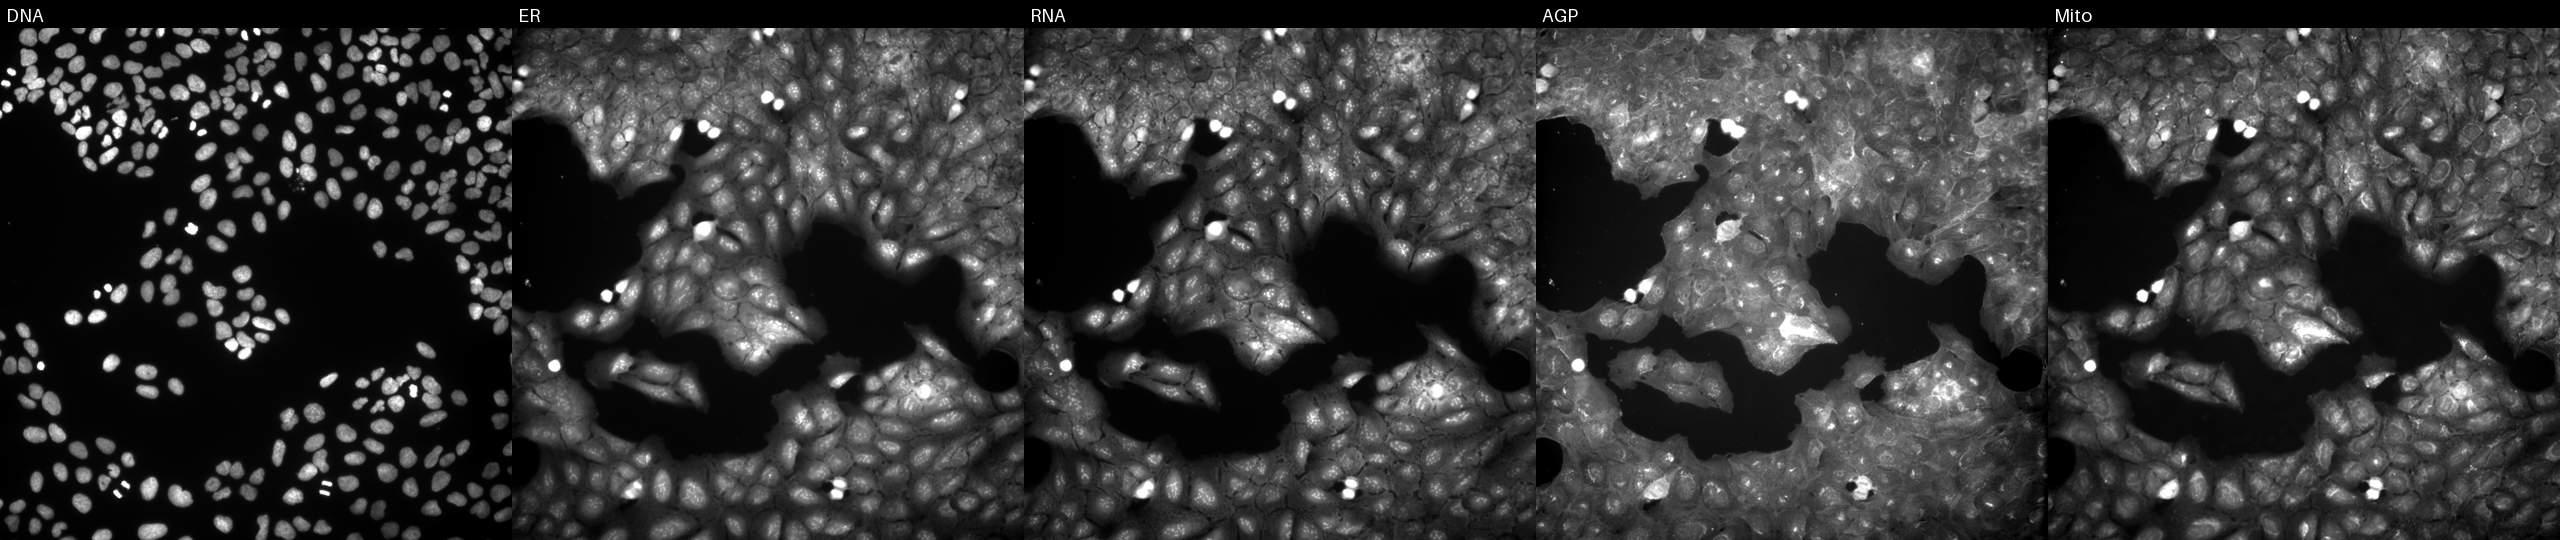
Five-channel Cell Painting image of U2OS cells exposed to a small-molecule compound (InChIKey XGHLVBQDIWWVSQ-UHFFFAOYSA-N) [SMILES: C=CCOn1c(=O)c(=O)n(OCc2ccccc2)c2ccccc21]. Channels (left→right): Hoechst 33342, concanavalin A, SYTO 14, phalloidin and WGA, MitoTracker.